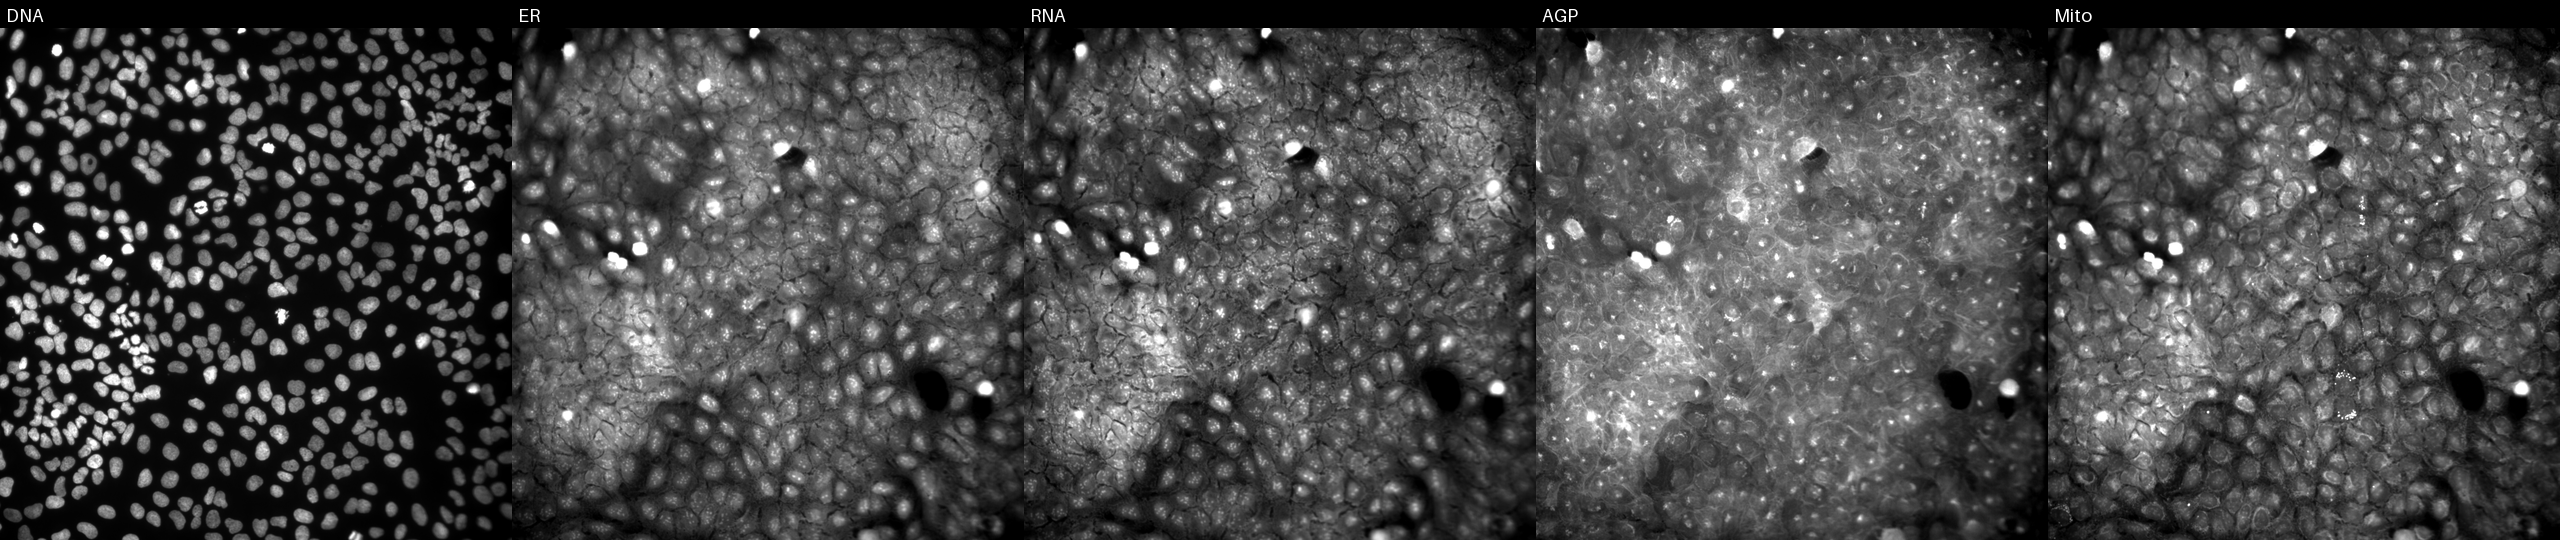
This image strip shows the five Cell Painting channels for a single field of U2OS cells exposed to a small-molecule compound (InChIKey PZKJUGMBJJRQKJ-UHFFFAOYSA-N) (JUMP id JCP2022_071970). Panels show, left to right, DNA, ER, RNA, AGP, and Mito.